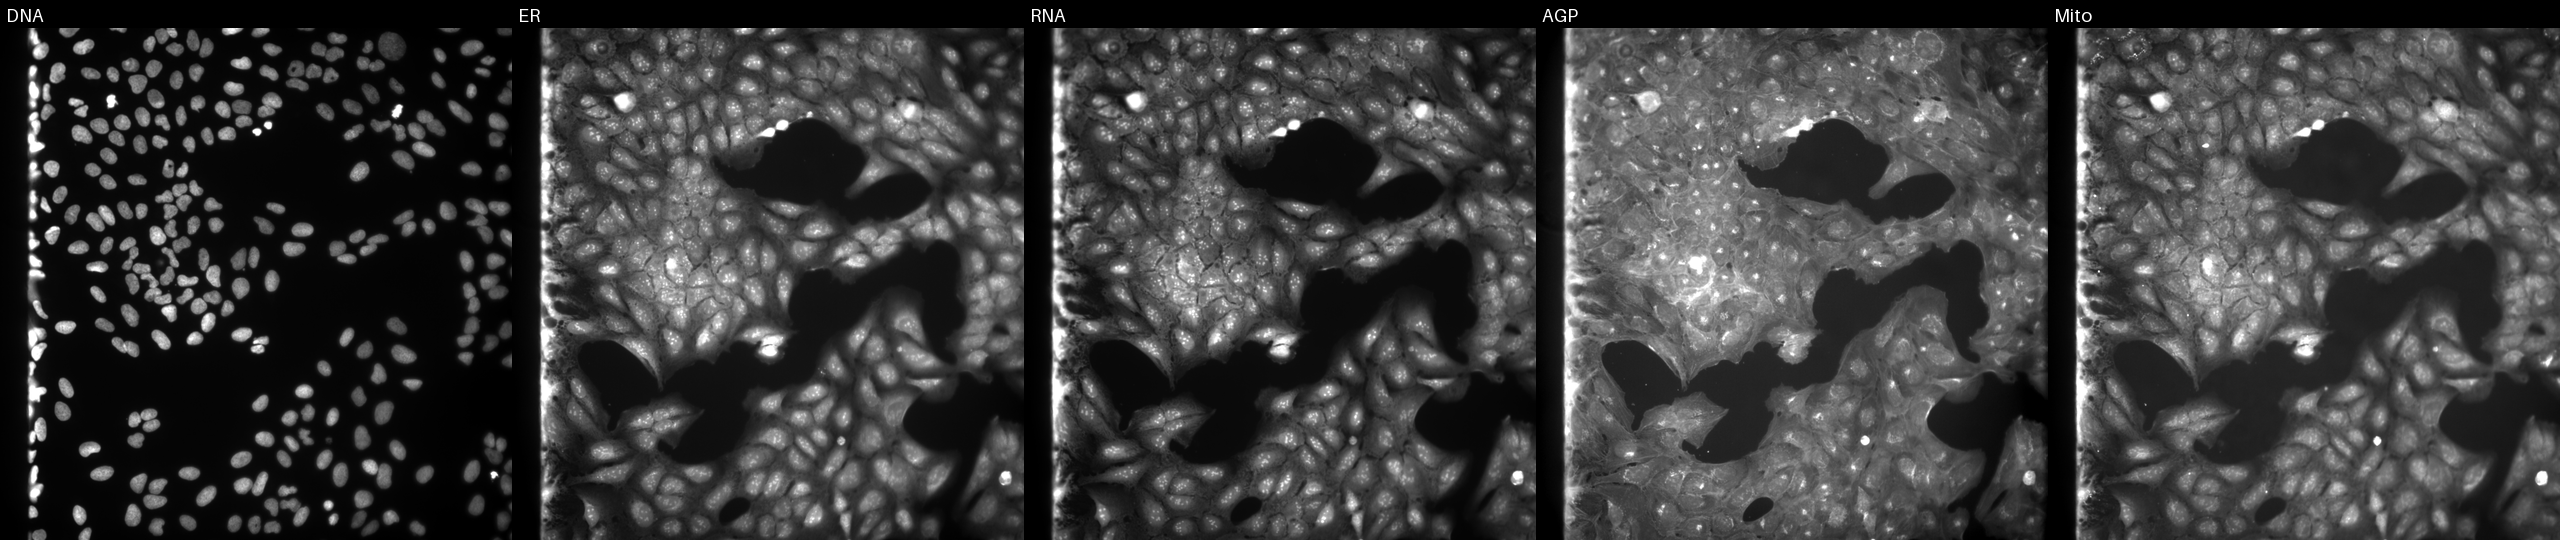
Panels show, left to right, DNA, ER, RNA, AGP, and Mito. U2OS osteosarcoma cells exposed to a small-molecule compound (InChIKey BXTMOEHBYFSSLQ-UHFFFAOYSA-N) [SMILES: Cc1ccc(C(=O)N=c2cccc[nH]2)cc1S(=O)(=O)N1CCOCC1] (JUMP id JCP2022_009358). Cell Painting assay, JUMP-CP dataset. Source 9, plate GR00003381, well C04.